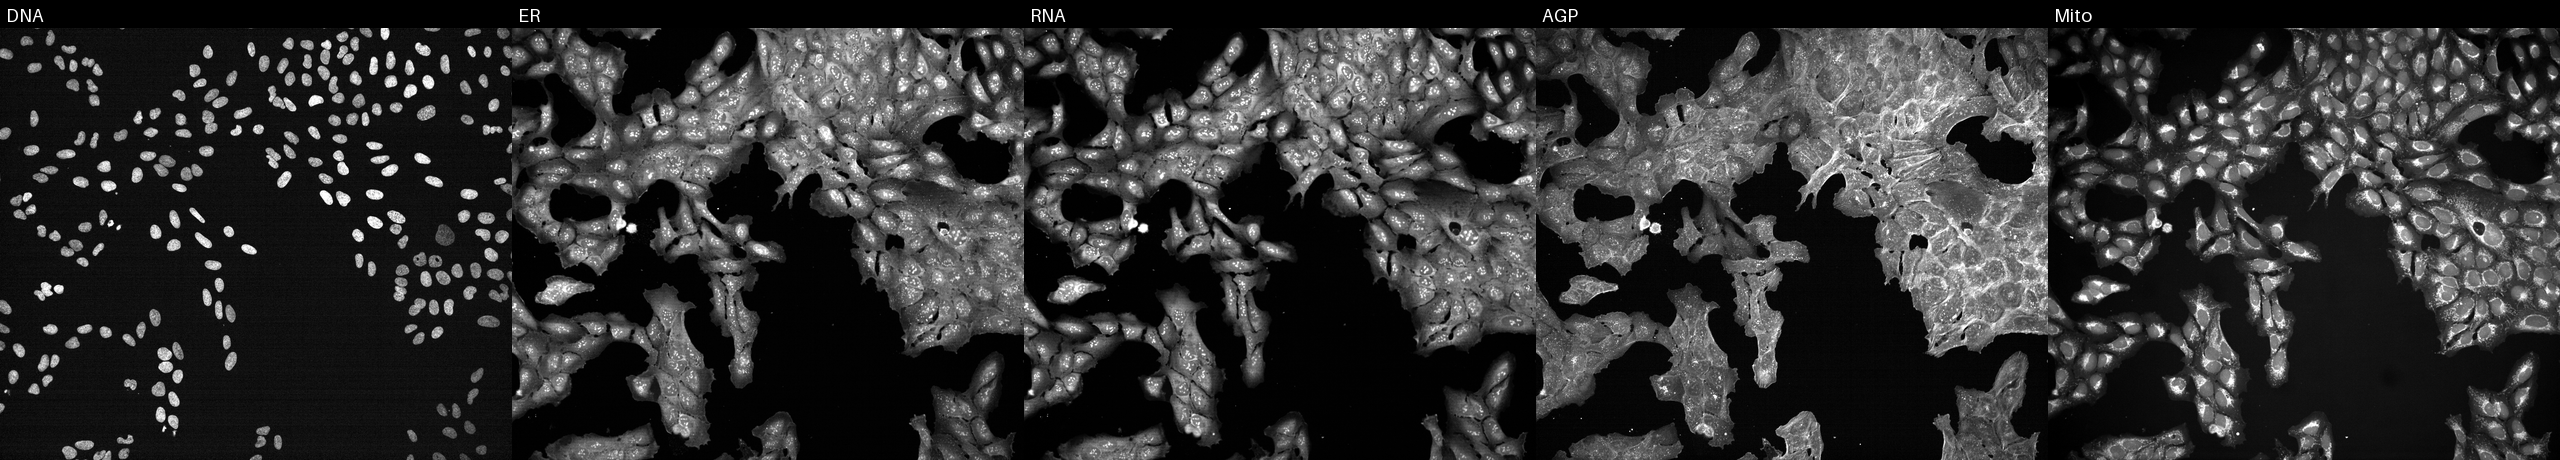
U2OS cells, Cell Painting assay, exposed to DMSO alone as a negative control. From left to right: Hoechst 33342, concanavalin A, SYTO 14, phalloidin and WGA, MitoTracker. Each panel is percentile-stretched 16-bit fluorescence.